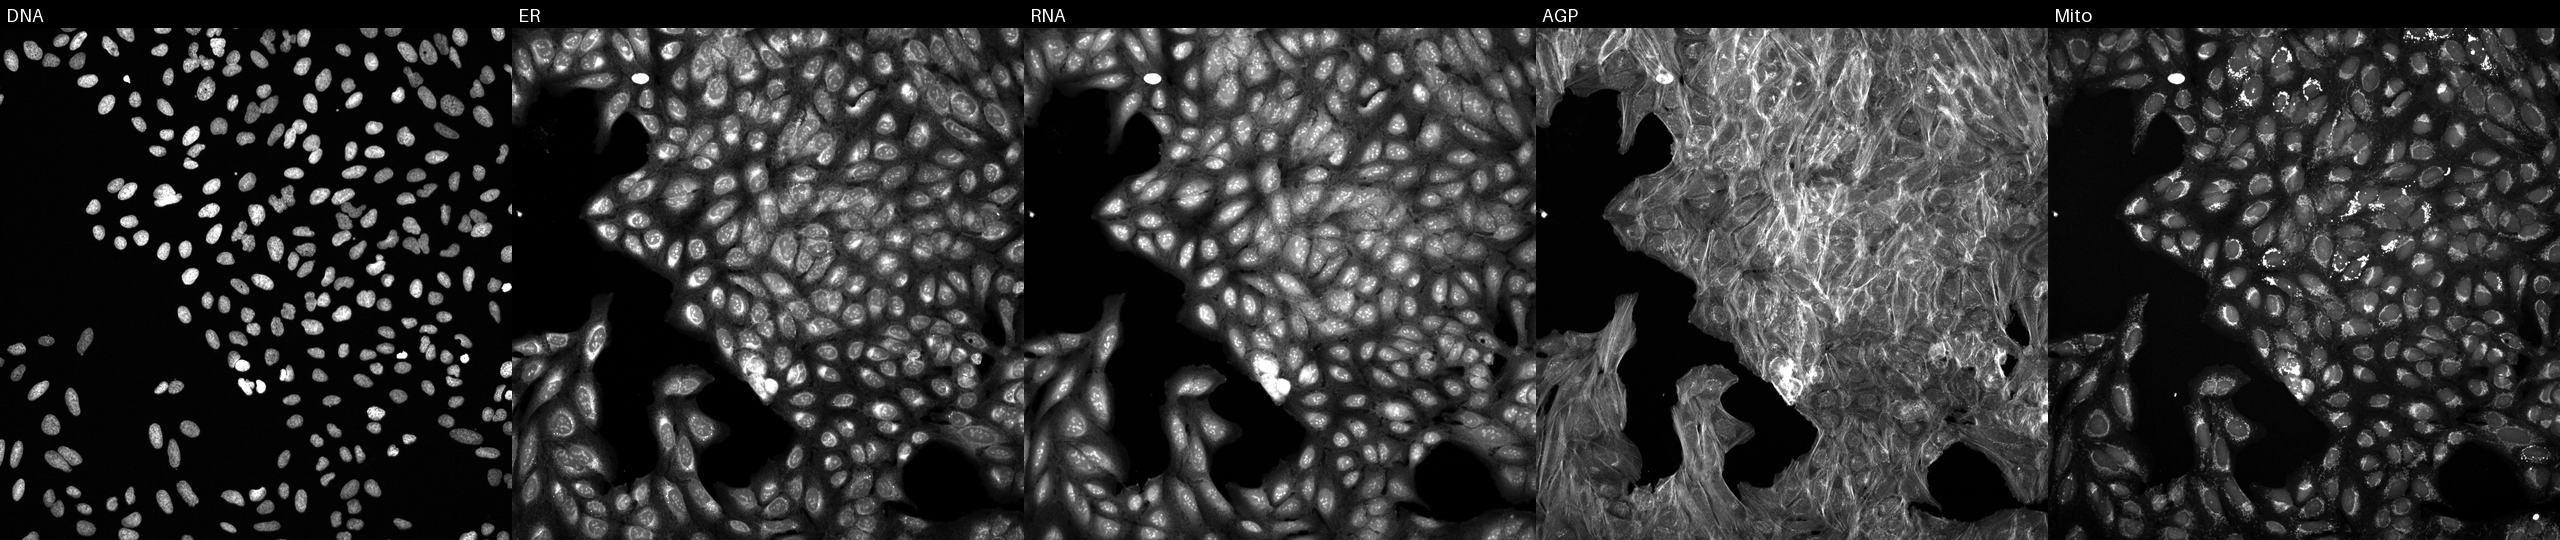
High-content fluorescence microscopy (Cell Painting). Cell line: U2OS. Perturbation: perturbed with a small-molecule compound. Panels show, left to right, DNA, ER, RNA, AGP, and Mito. Source 6, plate 110000293082, well P21.